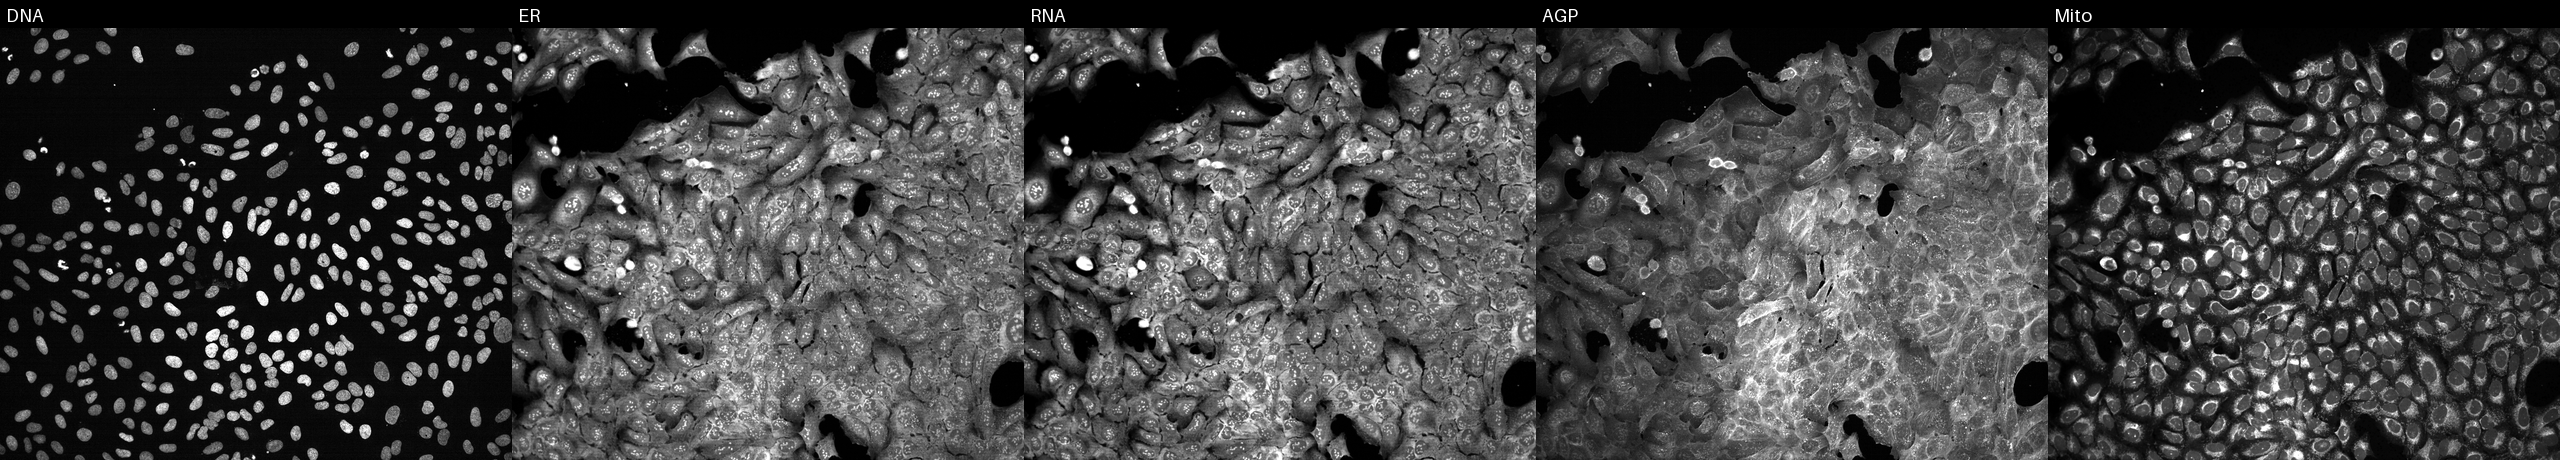
From left to right: Hoechst 33342, concanavalin A, SYTO 14, phalloidin and WGA, MitoTracker. U2OS osteosarcoma cells with YME1L1 knocked out by CRISPR (JUMP id JCP2022_807735). Cell Painting assay, JUMP-CP dataset. Source 13, plate CP-CC9-R6-19, well C22.